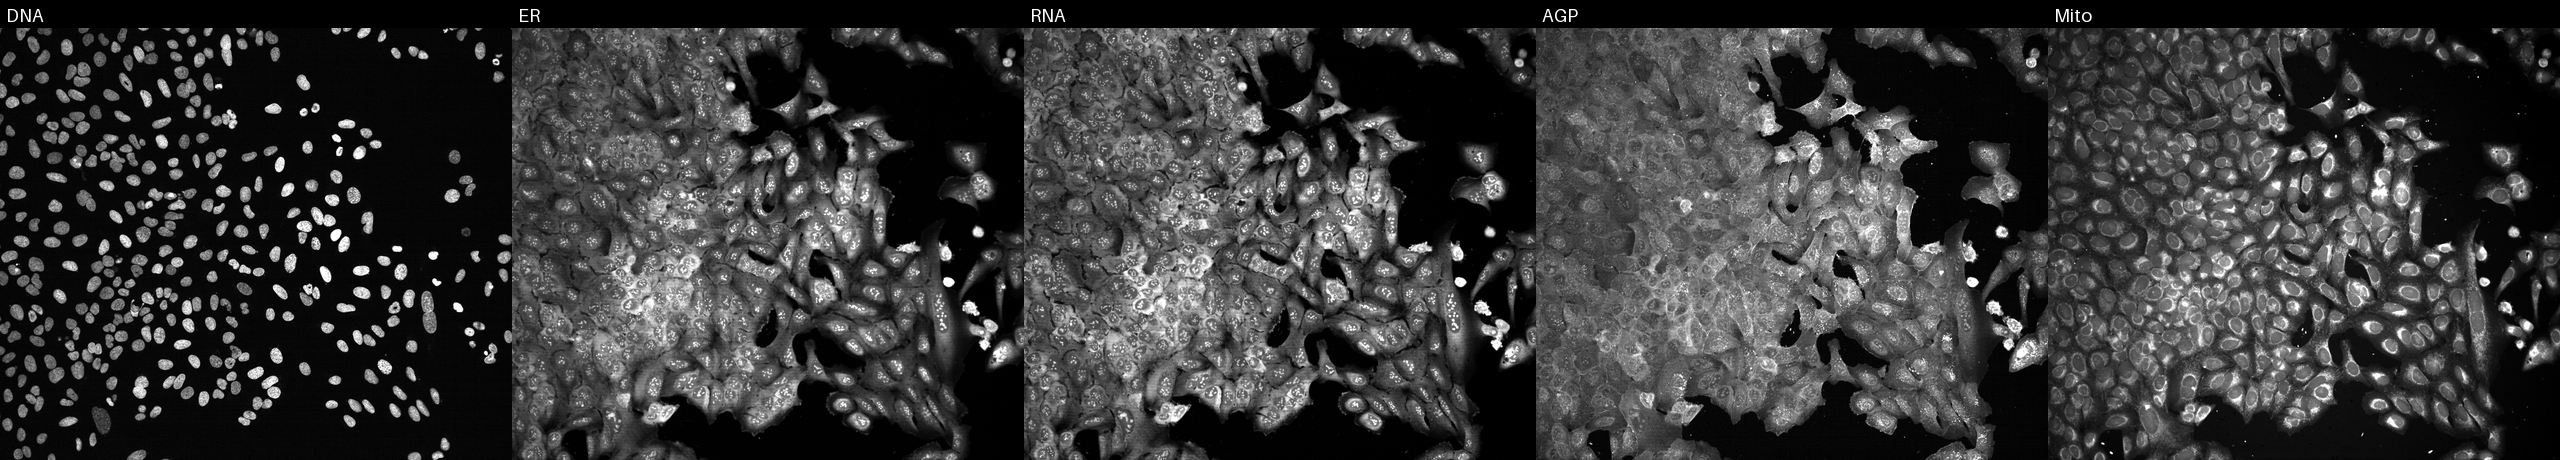
JUMP Cell Painting — CRISPR plate. U2OS cells following CRISPR knockout of ATP2A2. Channels (left→right): DNA (nuclei); ER (endoplasmic reticulum); RNA (nucleoli and cytoplasmic RNA); AGP (actin cytoskeleton, Golgi, and plasma membrane); Mito (mitochondria). Source 13, plate CP-CC9-R5-01, well I06.